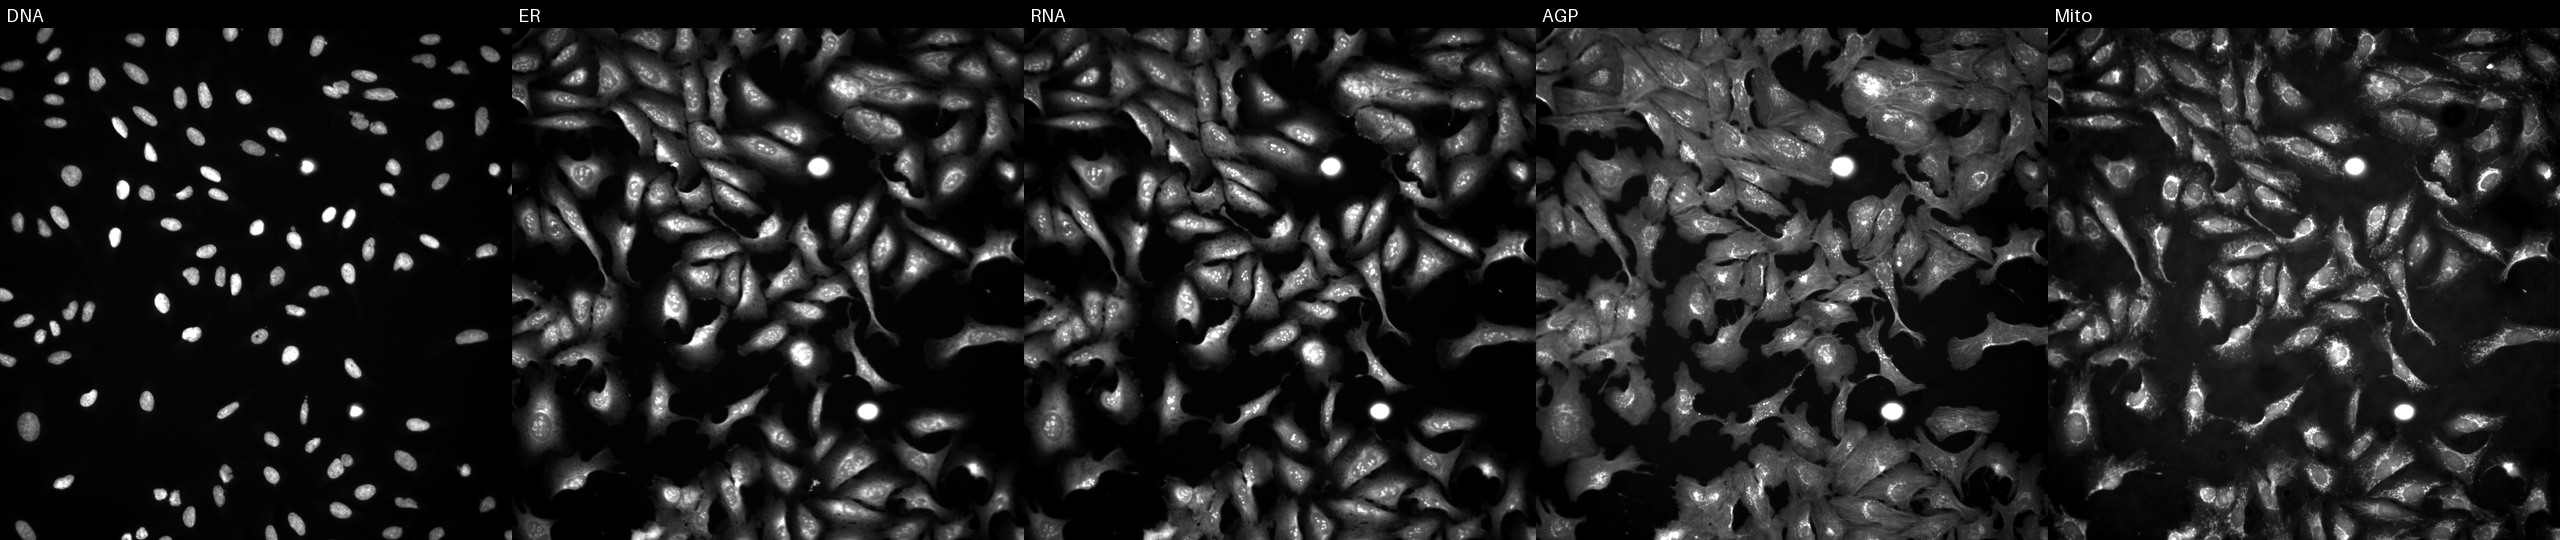
This image strip shows the five Cell Painting channels for a single field of U2OS cells overexpressing AURKC via ORF transduction (JUMP id JCP2022_913879). Channels (left→right): Hoechst 33342, concanavalin A, SYTO 14, phalloidin and WGA, MitoTracker.